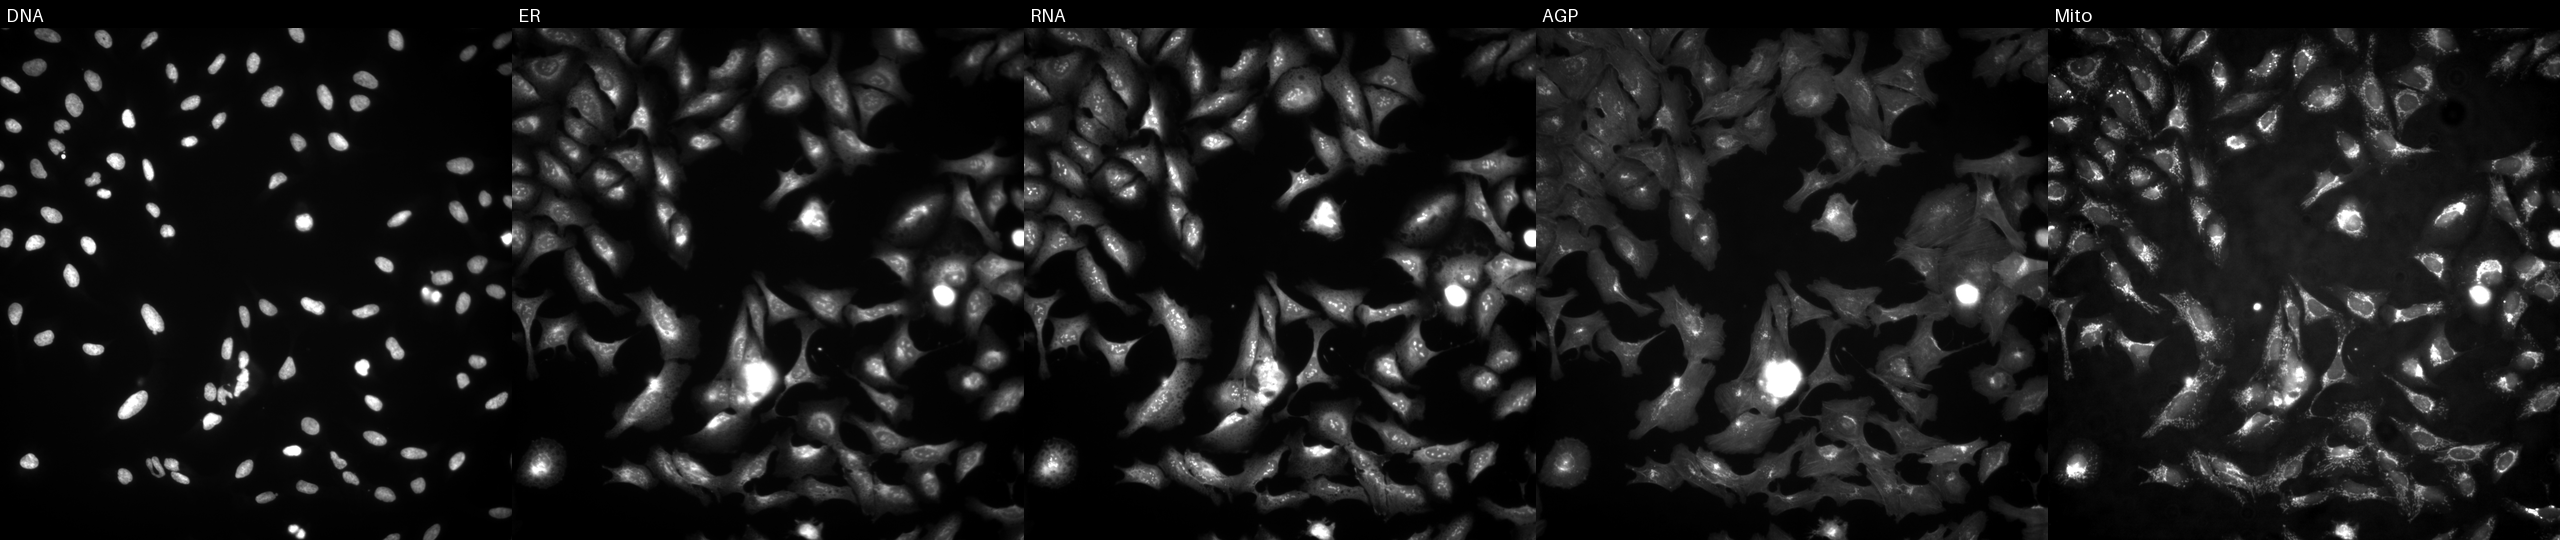
U2OS cells, Cell Painting assay, transduced with an ORF construct for C16orf54. From left to right: DNA (nuclei); ER (endoplasmic reticulum); RNA (nucleoli and cytoplasmic RNA); AGP (actin cytoskeleton, Golgi, and plasma membrane); Mito (mitochondria). Each panel is percentile-stretched 16-bit fluorescence. Source 4, plate BR00123509, well I18.